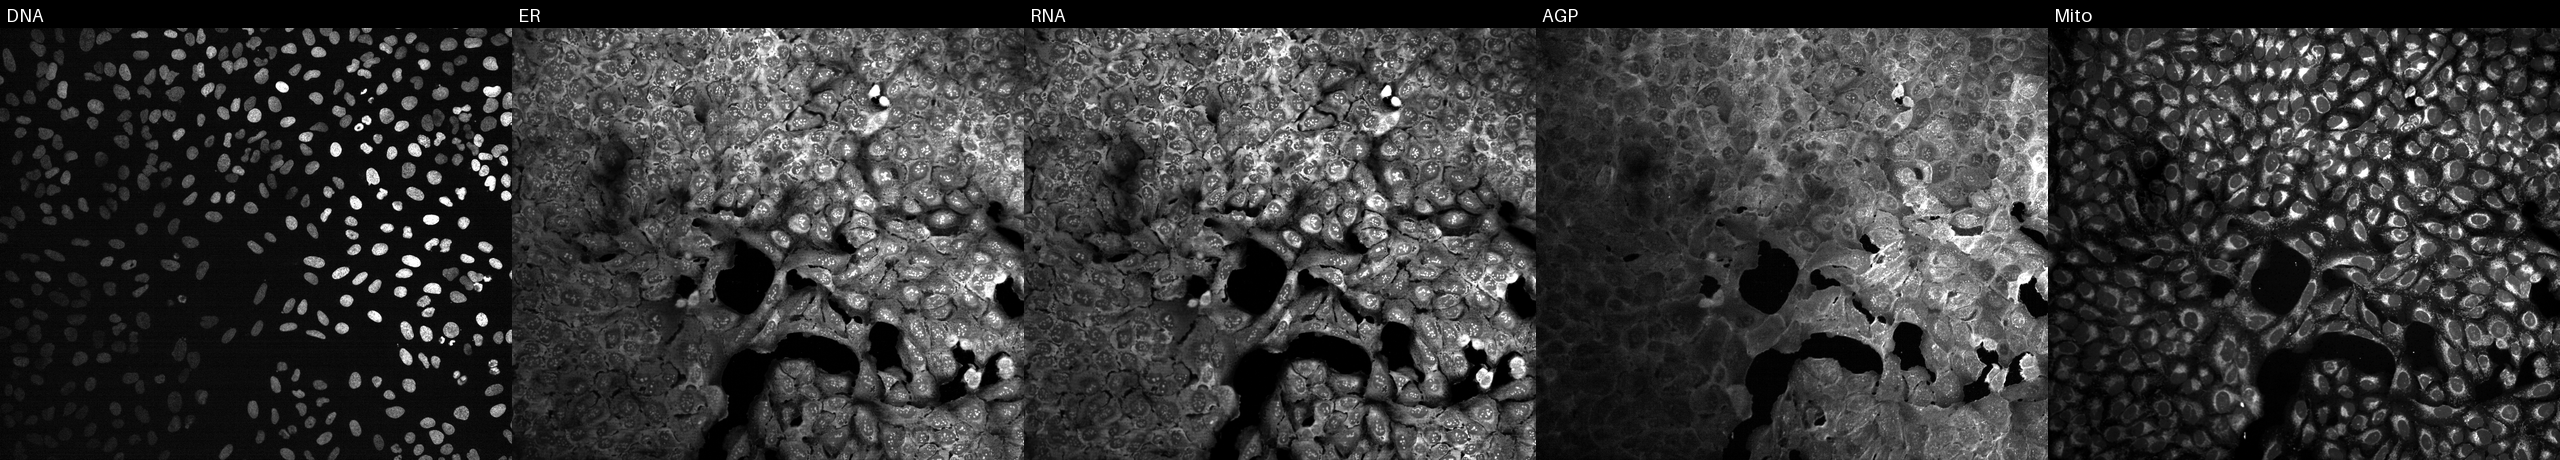
Five-channel Cell Painting image of U2OS cells CRISPR-edited to disrupt TNXB (JUMP id JCP2022_807190). Channels (left→right): DNA (nuclei); ER (endoplasmic reticulum); RNA (nucleoli and cytoplasmic RNA); AGP (actin cytoskeleton, Golgi, and plasma membrane); Mito (mitochondria).